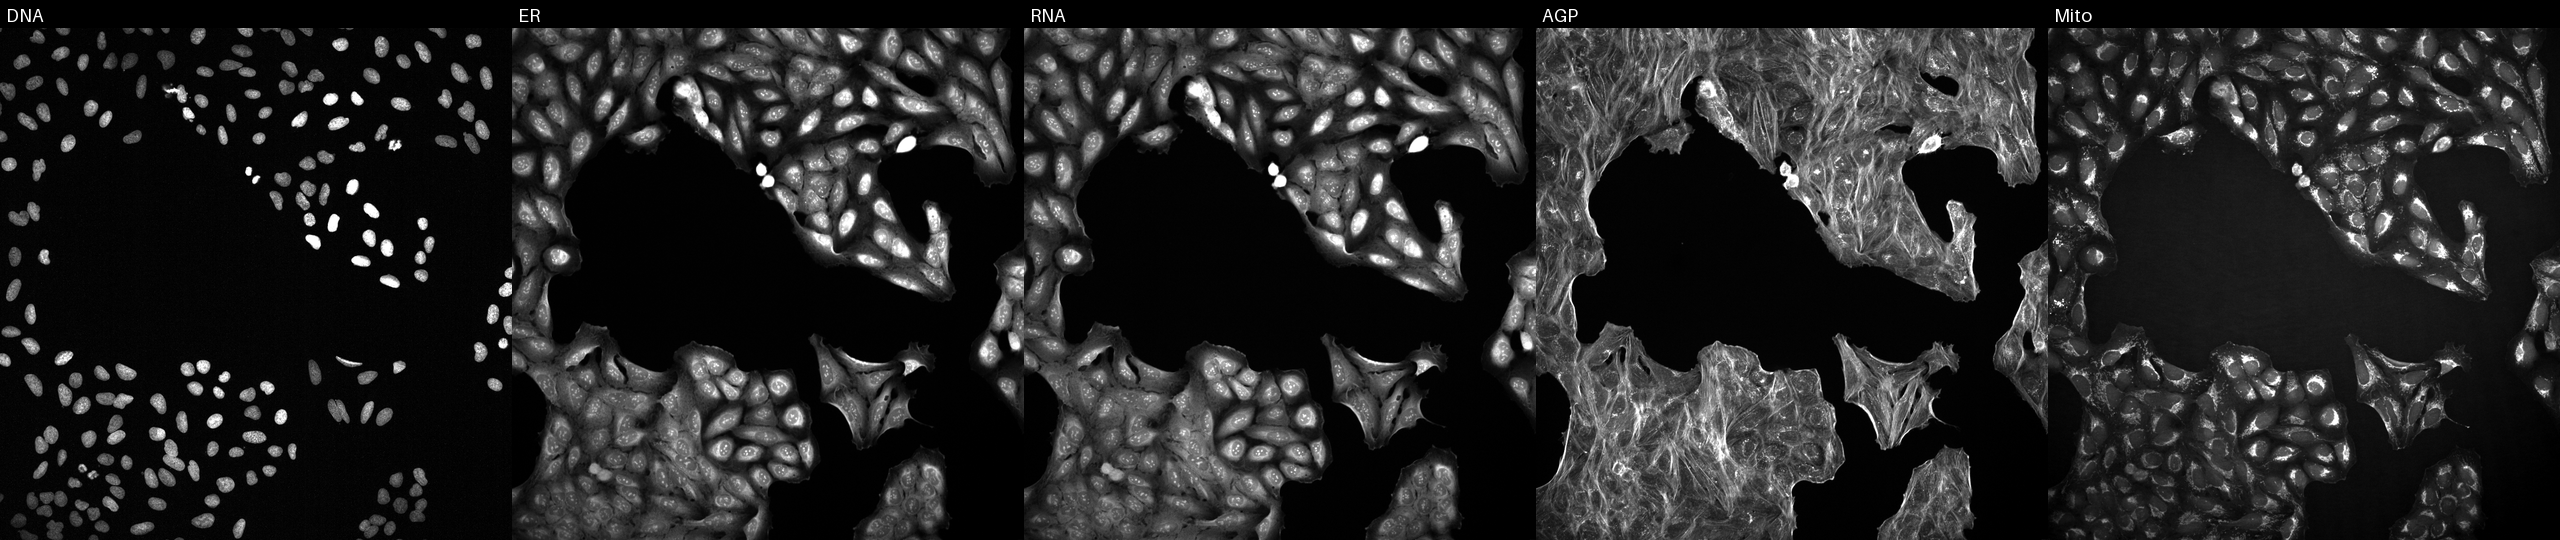
Five-channel Cell Painting image of U2OS cells treated with a small-molecule compound (InChIKey XVOYSCVBGLVSOL-UHFFFAOYSA-N) (JUMP id JCP2022_106327). Channels (left→right): DNA (nuclei); ER (endoplasmic reticulum); RNA (nucleoli and cytoplasmic RNA); AGP (actin cytoskeleton, Golgi, and plasma membrane); Mito (mitochondria).